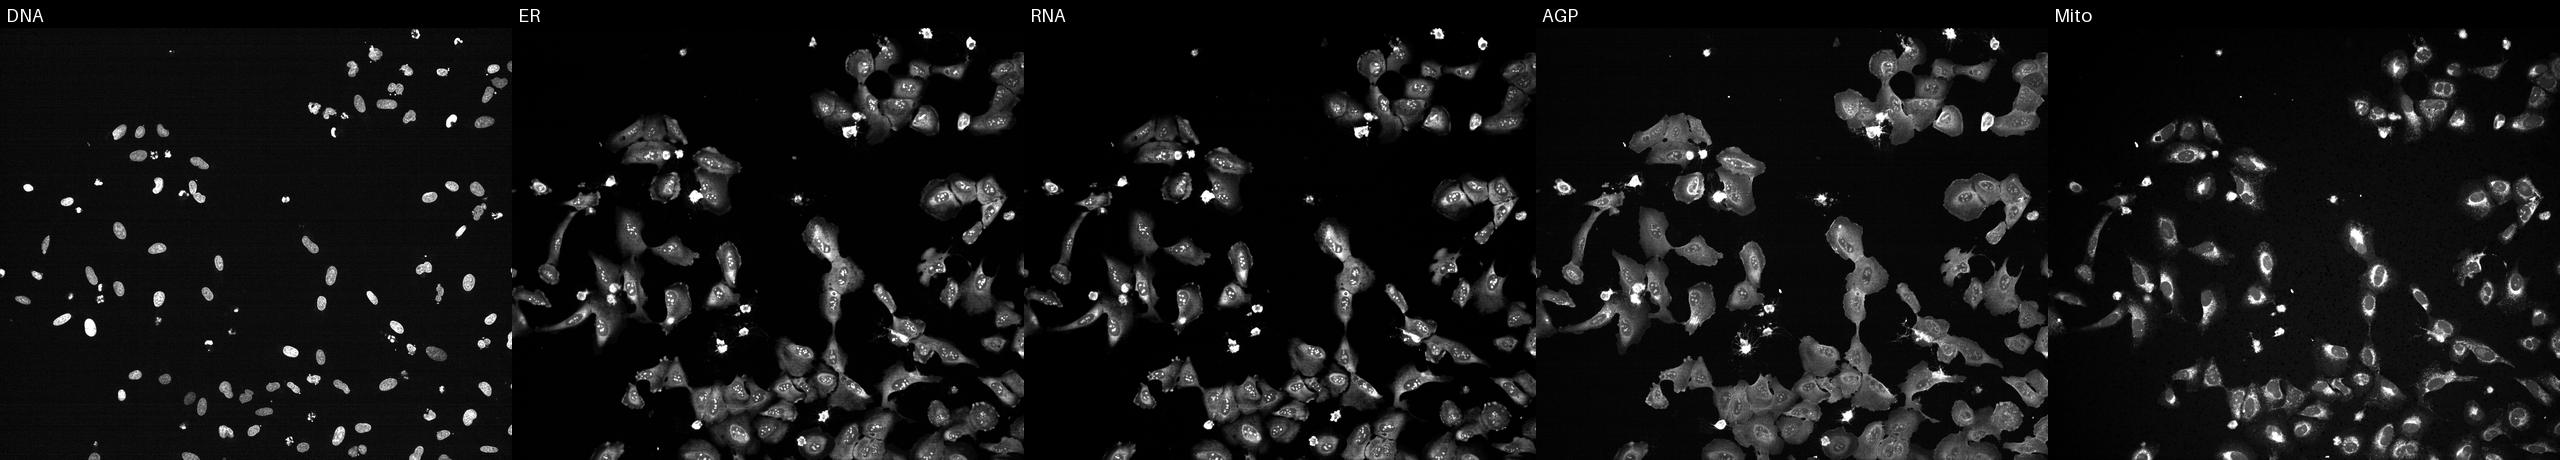
JUMP Cell Painting — CRISPR plate. U2OS cells exposed to the positive-control compound TC-S-7004 (JUMP id JCP2022_012818). The five panels, left to right, show DNA, ER, RNA, AGP, and Mito. Source 13, plate CP-CC9-R3-02, well D24.